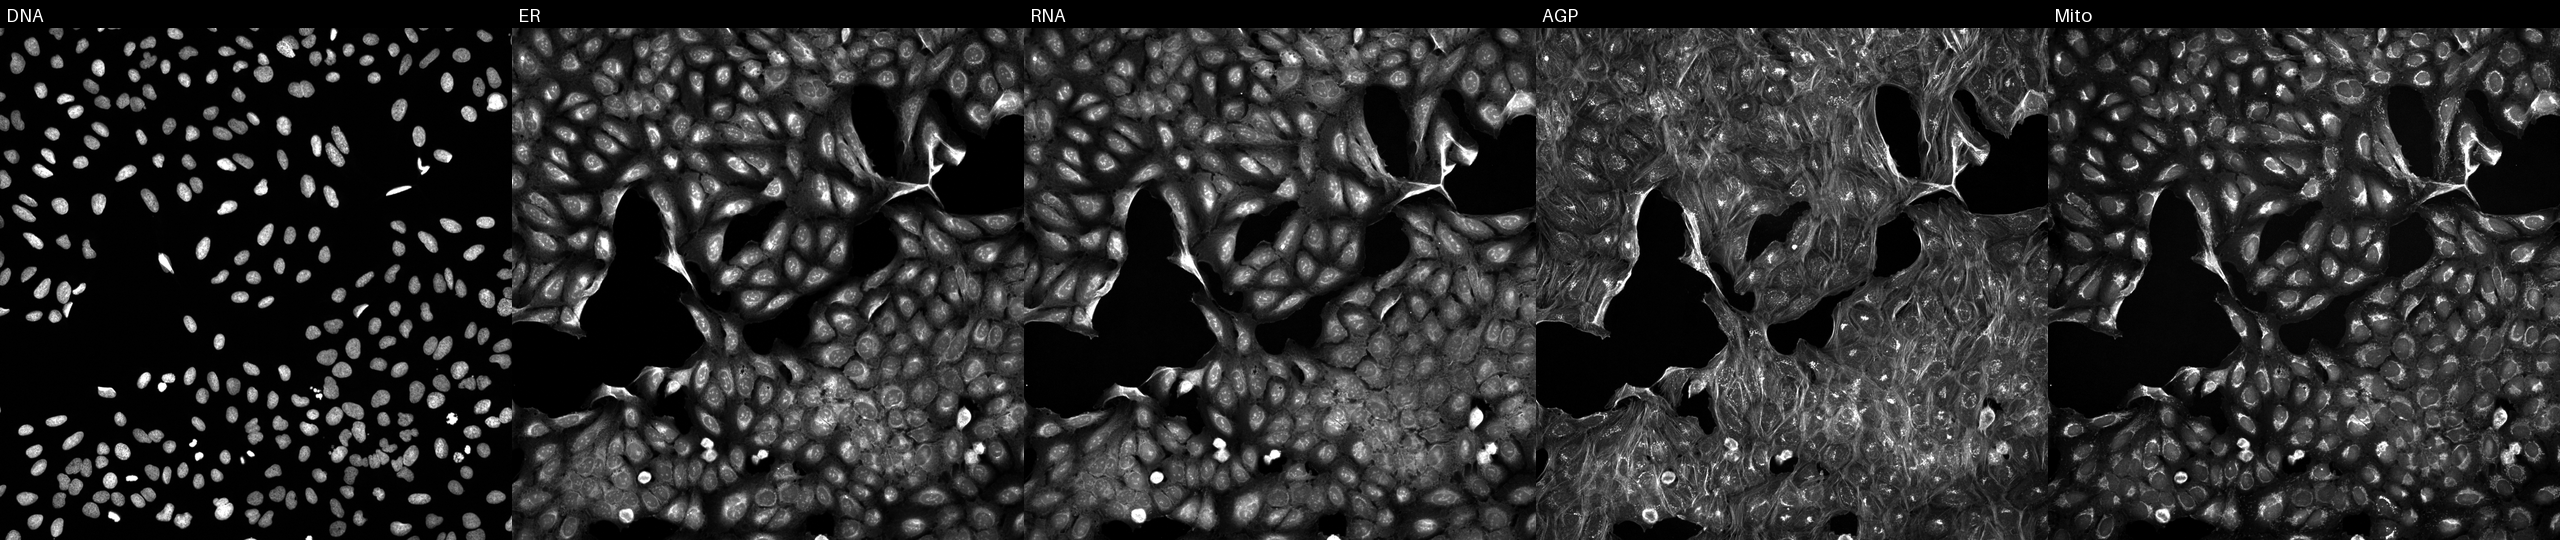
U2OS cells, Cell Painting assay, treated with DMSO vehicle only (negative control) (JUMP id JCP2022_033924). Channels (left→right): DNA, ER, RNA, AGP, and Mito. Each panel is percentile-stretched 16-bit fluorescence. Source 5, plate ACPJUM012, well D06.